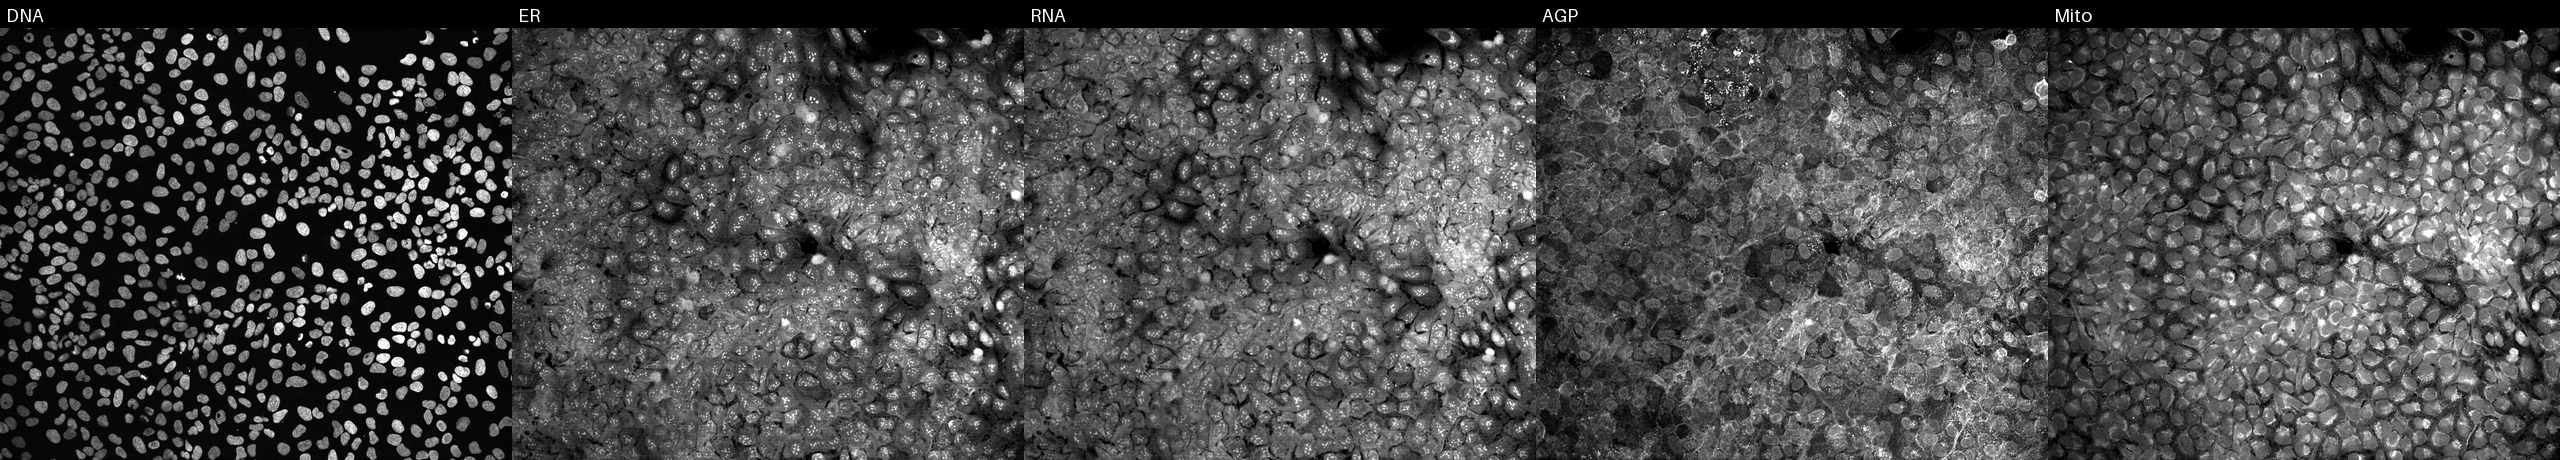
High-content fluorescence microscopy (Cell Painting). Cell line: U2OS. Perturbation: treated with dexamethasone (positive-control compound) (JUMP id JCP2022_025848). Panels show, left to right, DNA (nuclei); ER (endoplasmic reticulum); RNA (nucleoli and cytoplasmic RNA); AGP (actin cytoskeleton, Golgi, and plasma membrane); Mito (mitochondria).